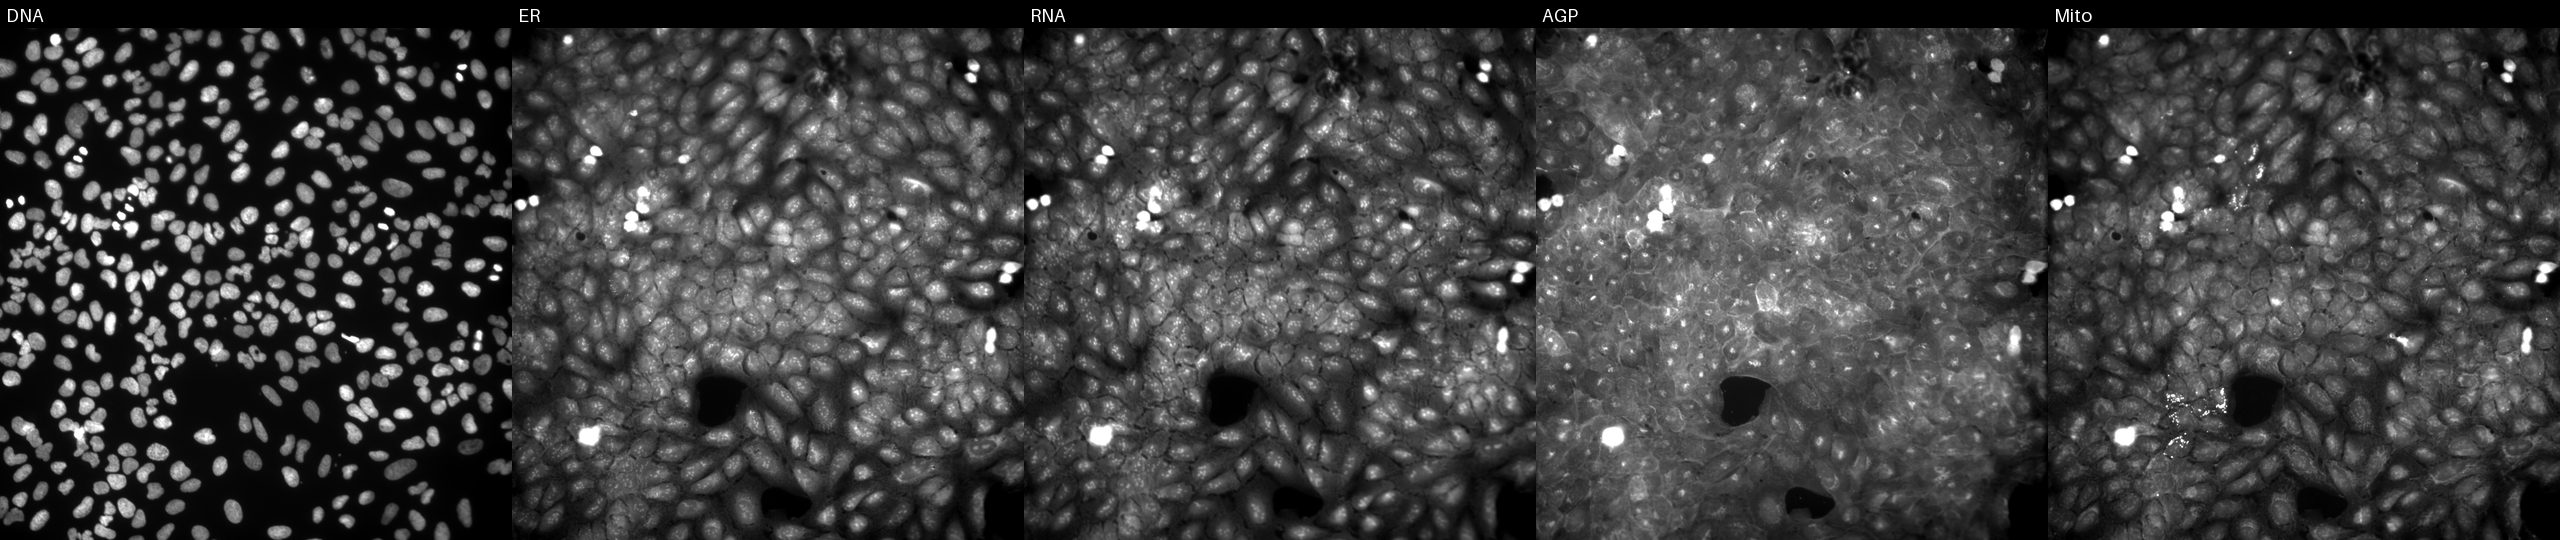
Channels (left→right): Hoechst 33342, concanavalin A, SYTO 14, phalloidin and WGA, MitoTracker. U2OS osteosarcoma cells exposed to a small-molecule compound (InChIKey QURGQUFEJWWDRF-UHFFFAOYSA-N). Cell Painting assay, JUMP-CP dataset.